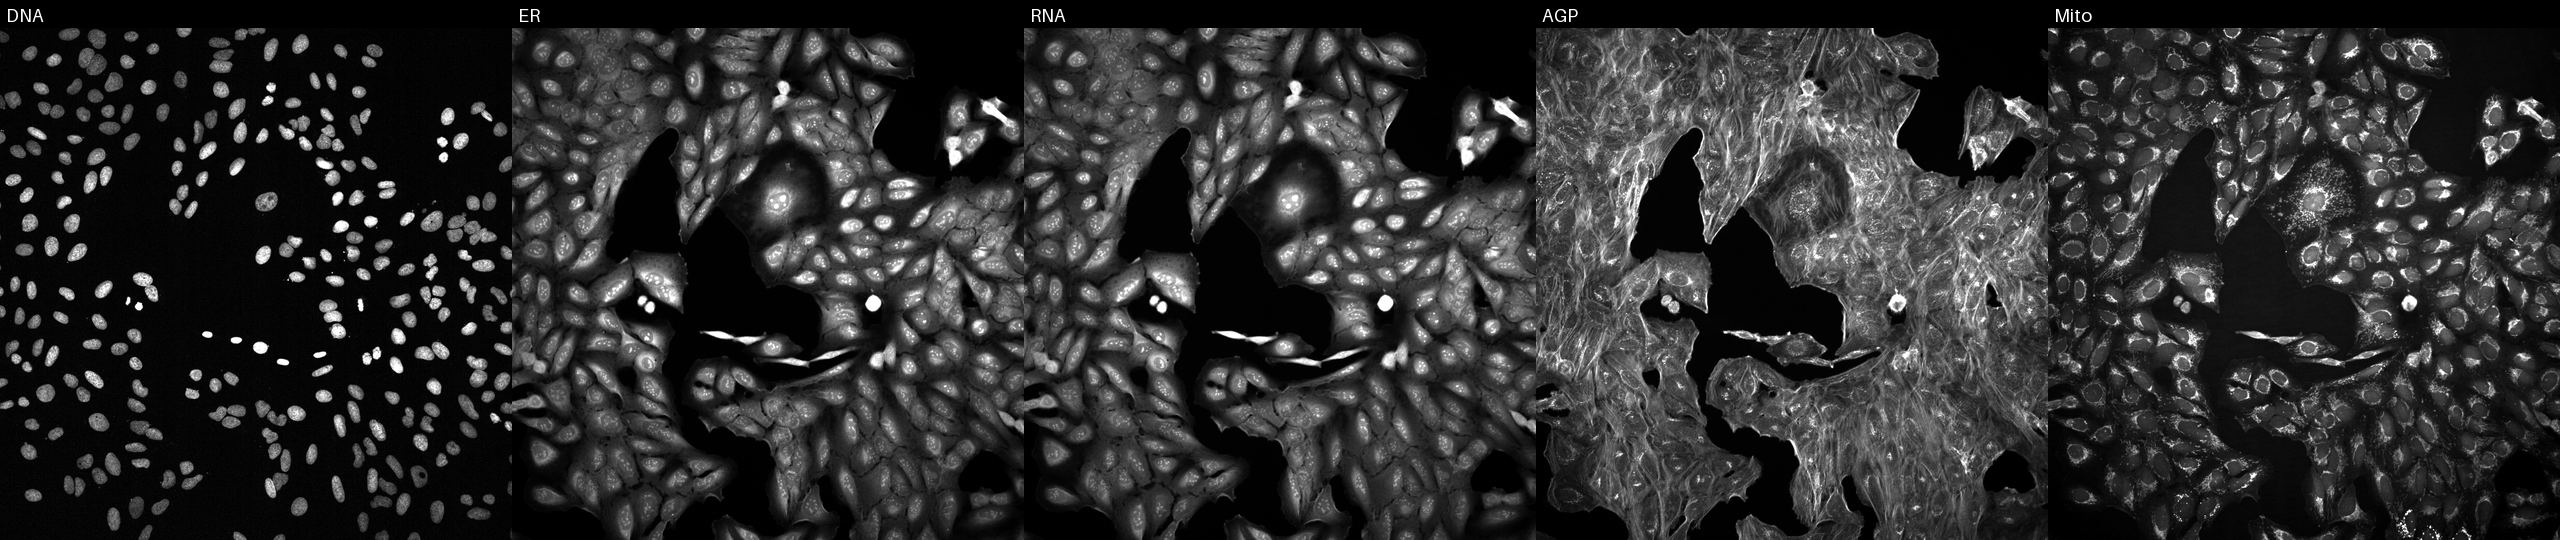
High-content fluorescence microscopy (Cell Painting). Cell line: U2OS. Perturbation: exposed to a small-molecule compound (InChIKey HXMMNHJTOCABMV-UHFFFAOYSA-N) [SMILES: Cc1cc2[nH]c(=NCc3cccc(C(F)(F)F)c3)c3ccccc3n2n1]. From left to right: Hoechst 33342, concanavalin A, SYTO 14, phalloidin and WGA, MitoTracker.